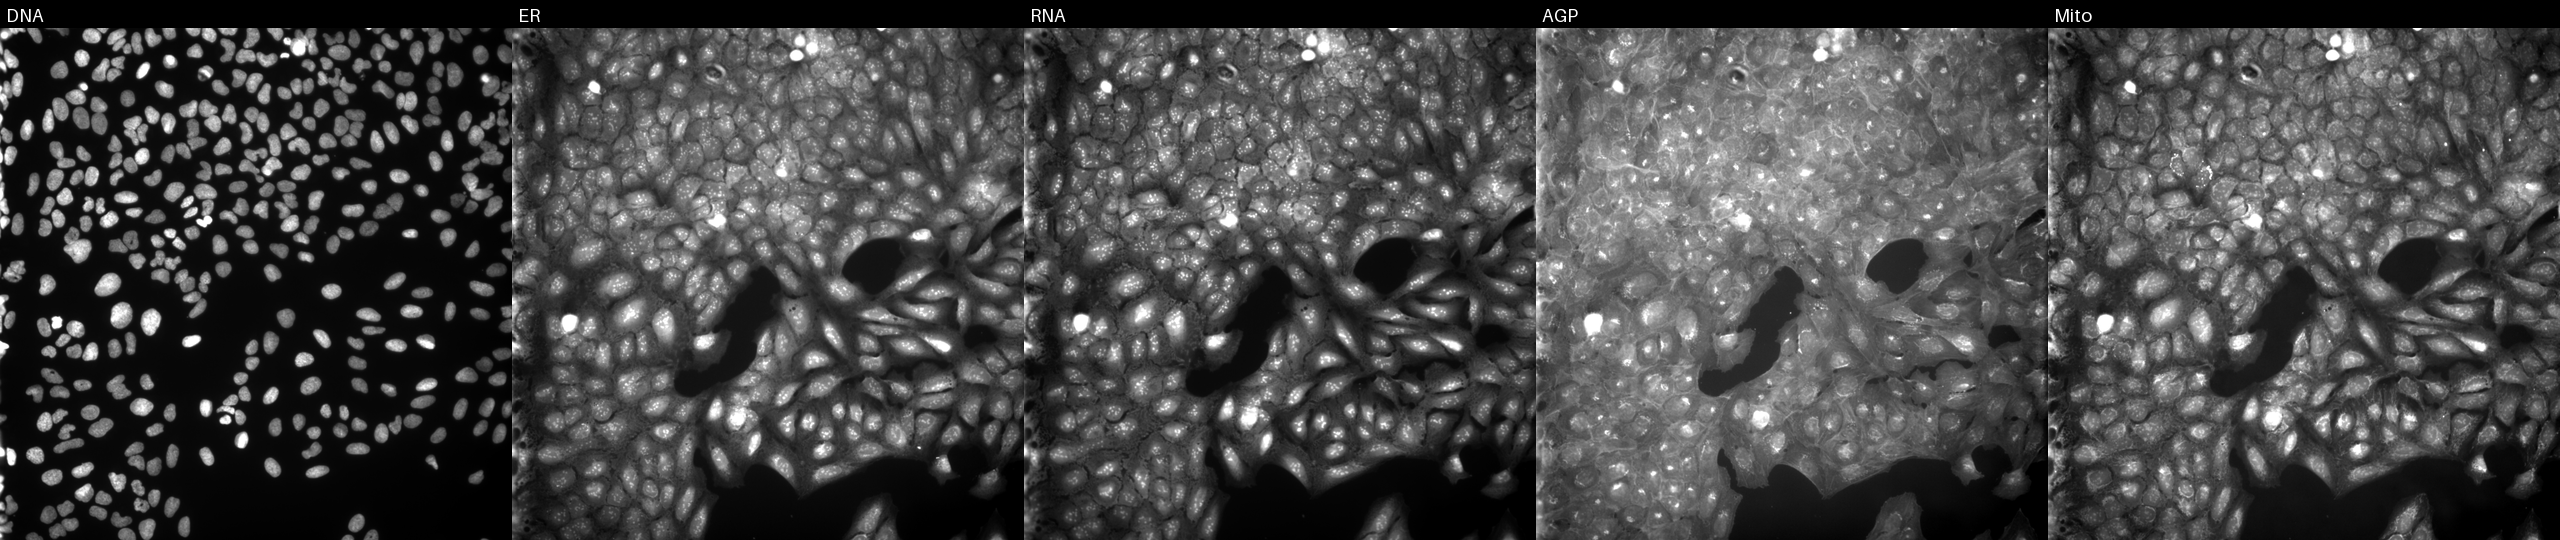
Five-channel Cell Painting image of U2OS cells treated with a small-molecule compound (JUMP id JCP2022_091744). Panels show, left to right, DNA, ER, RNA, AGP, and Mito.